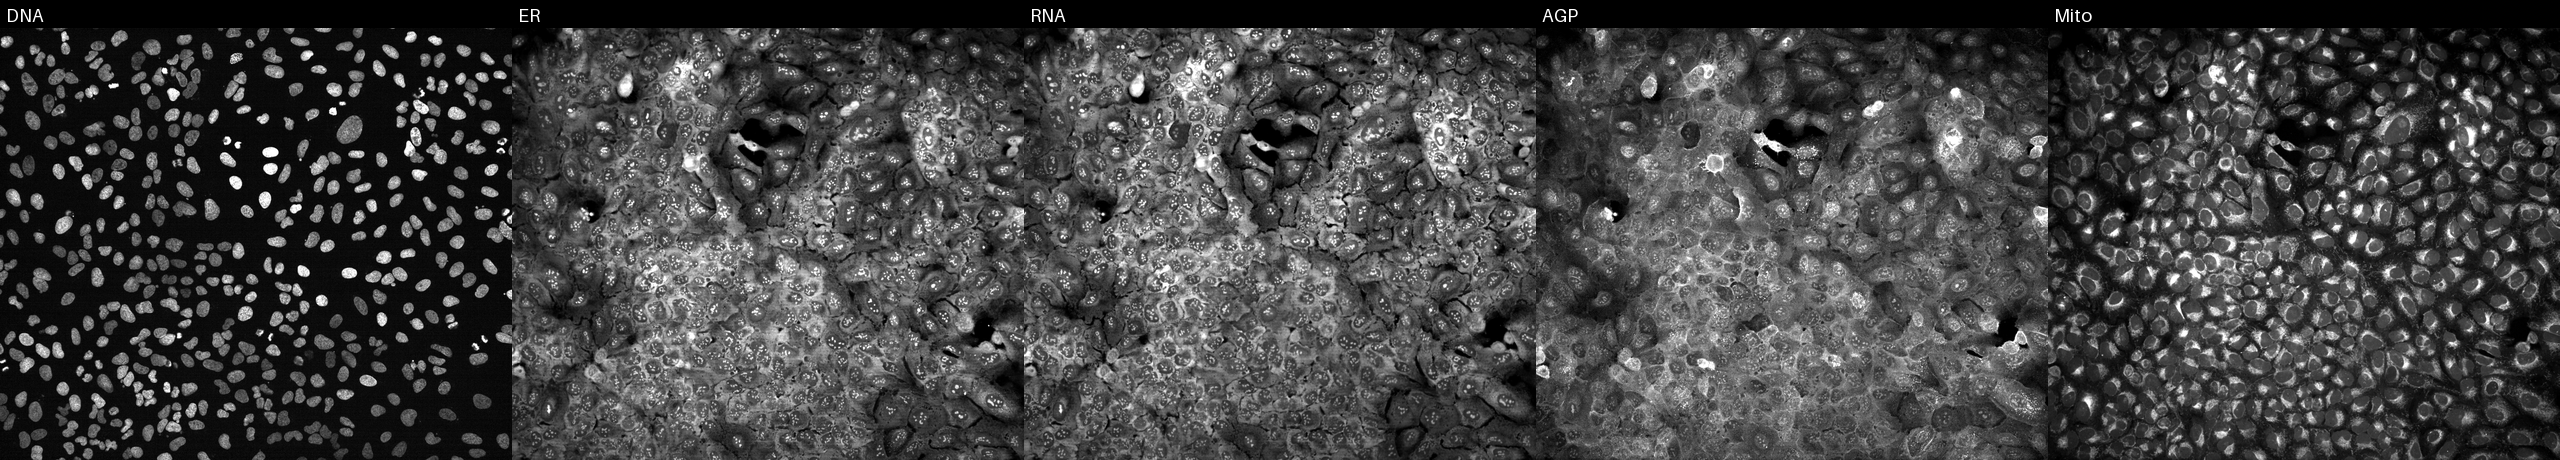
High-content fluorescence microscopy (Cell Painting). Cell line: U2OS. Perturbation: following CRISPR knockout of GDF11 (JUMP id JCP2022_802655). The five panels, left to right, show Hoechst 33342, concanavalin A, SYTO 14, phalloidin and WGA, MitoTracker. Source 13, plate CP-CC9-R4-04, well N13.